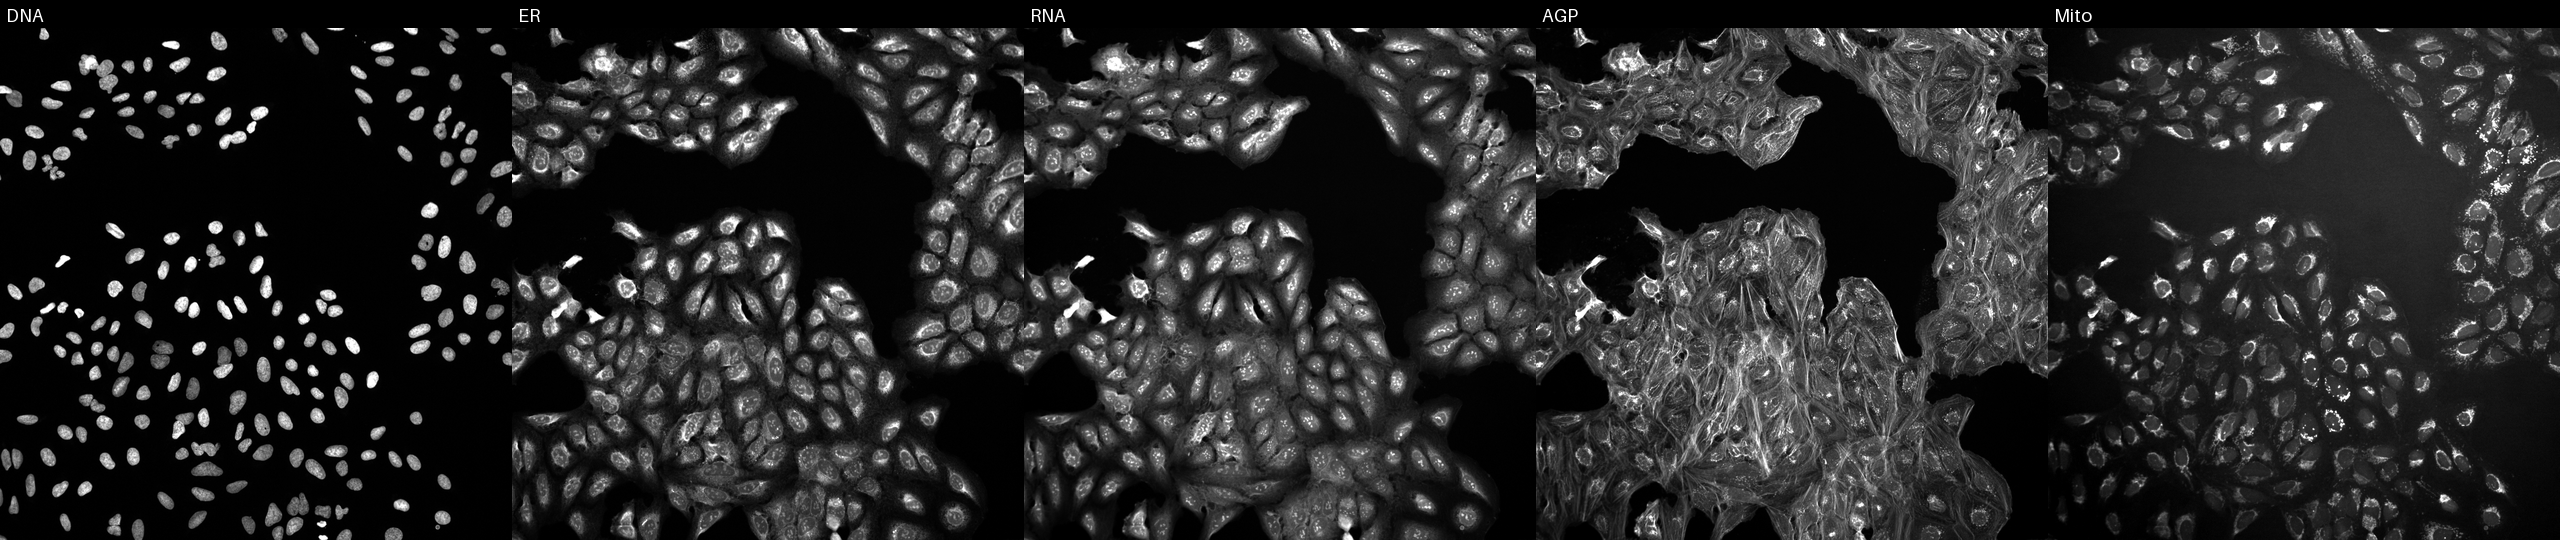
This image strip shows the five Cell Painting channels for a single field of U2OS cells untreated (empty-well control). The five panels, left to right, show DNA, ER, RNA, AGP, and Mito. Source 10, plate Dest210531-152324, well H08.